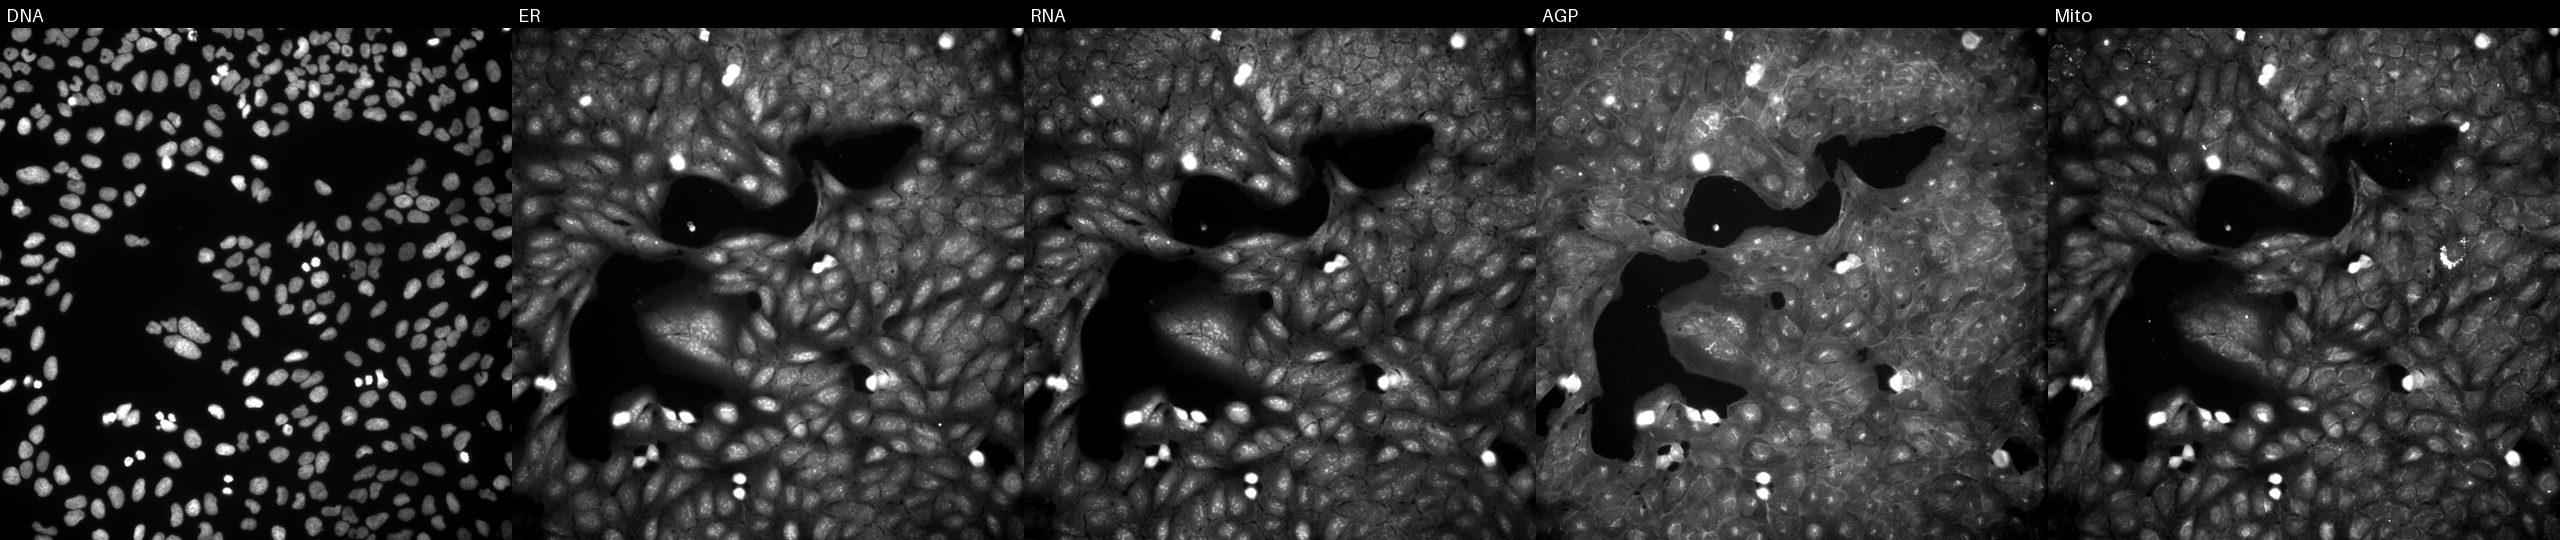
U2OS cells, Cell Painting assay, perturbed with a small-molecule compound (InChIKey DDYDDAVBYMTKTM-UHFFFAOYSA-N) [SMILES: O=C(O)CSc1nc2cc(Cl)ccc2s1] (JUMP id JCP2022_015290). Panels show, left to right, DNA (nuclei); ER (endoplasmic reticulum); RNA (nucleoli and cytoplasmic RNA); AGP (actin cytoskeleton, Golgi, and plasma membrane); Mito (mitochondria). Each panel is percentile-stretched 16-bit fluorescence. Source 9, plate GR00003381, well F34.